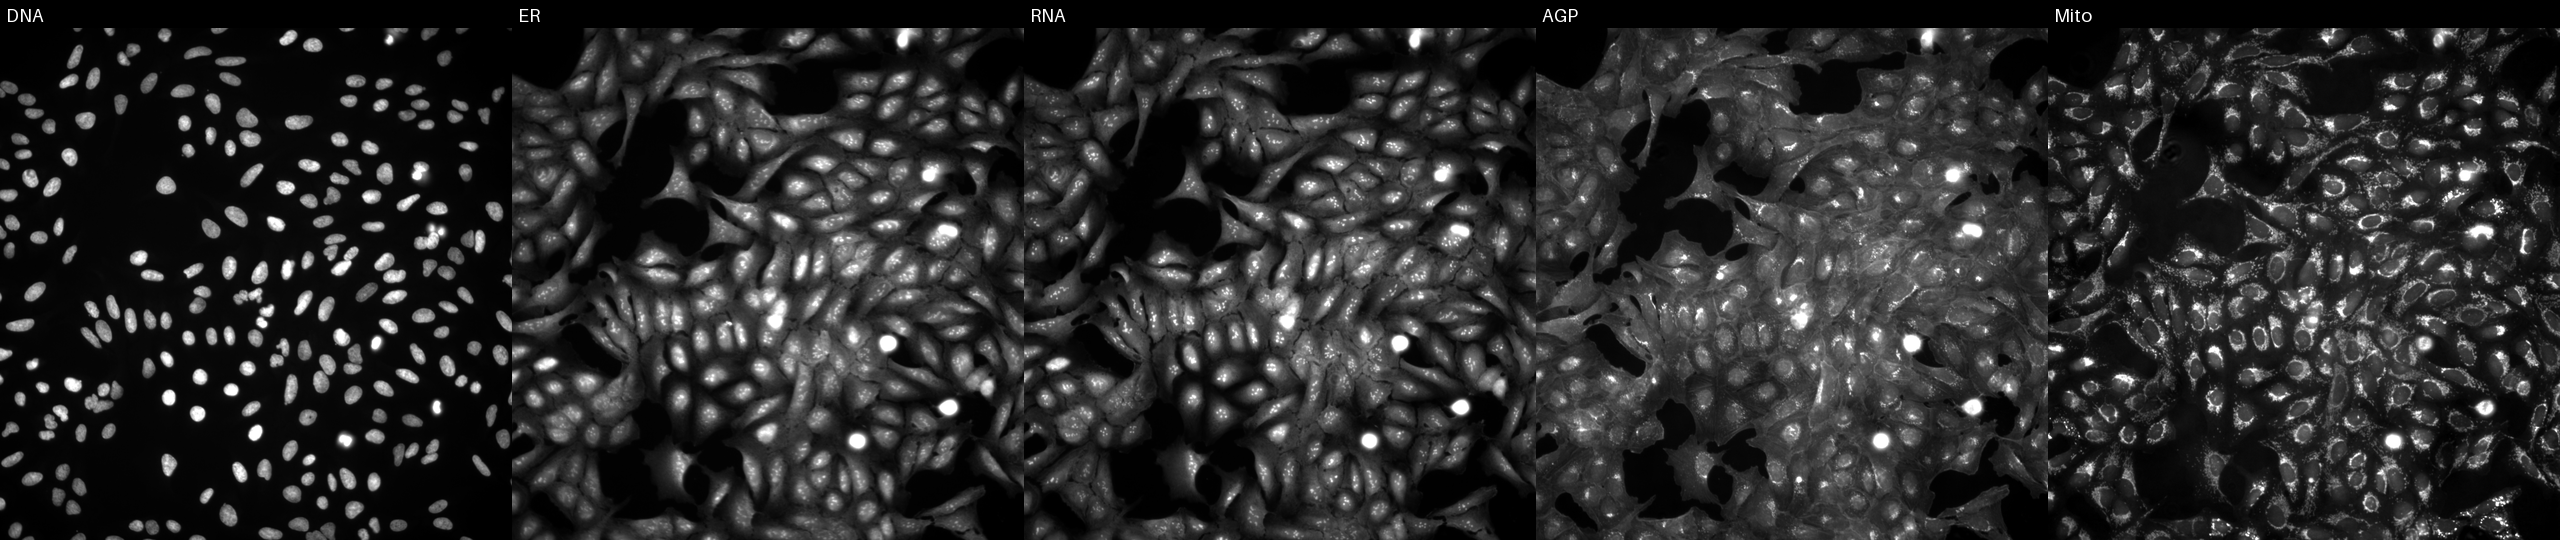
Panels show, left to right, Hoechst 33342, concanavalin A, SYTO 14, phalloidin and WGA, MitoTracker. U2OS osteosarcoma cells untreated (empty-well control) (JUMP id JCP2022_999999). Cell Painting assay, JUMP-CP dataset.